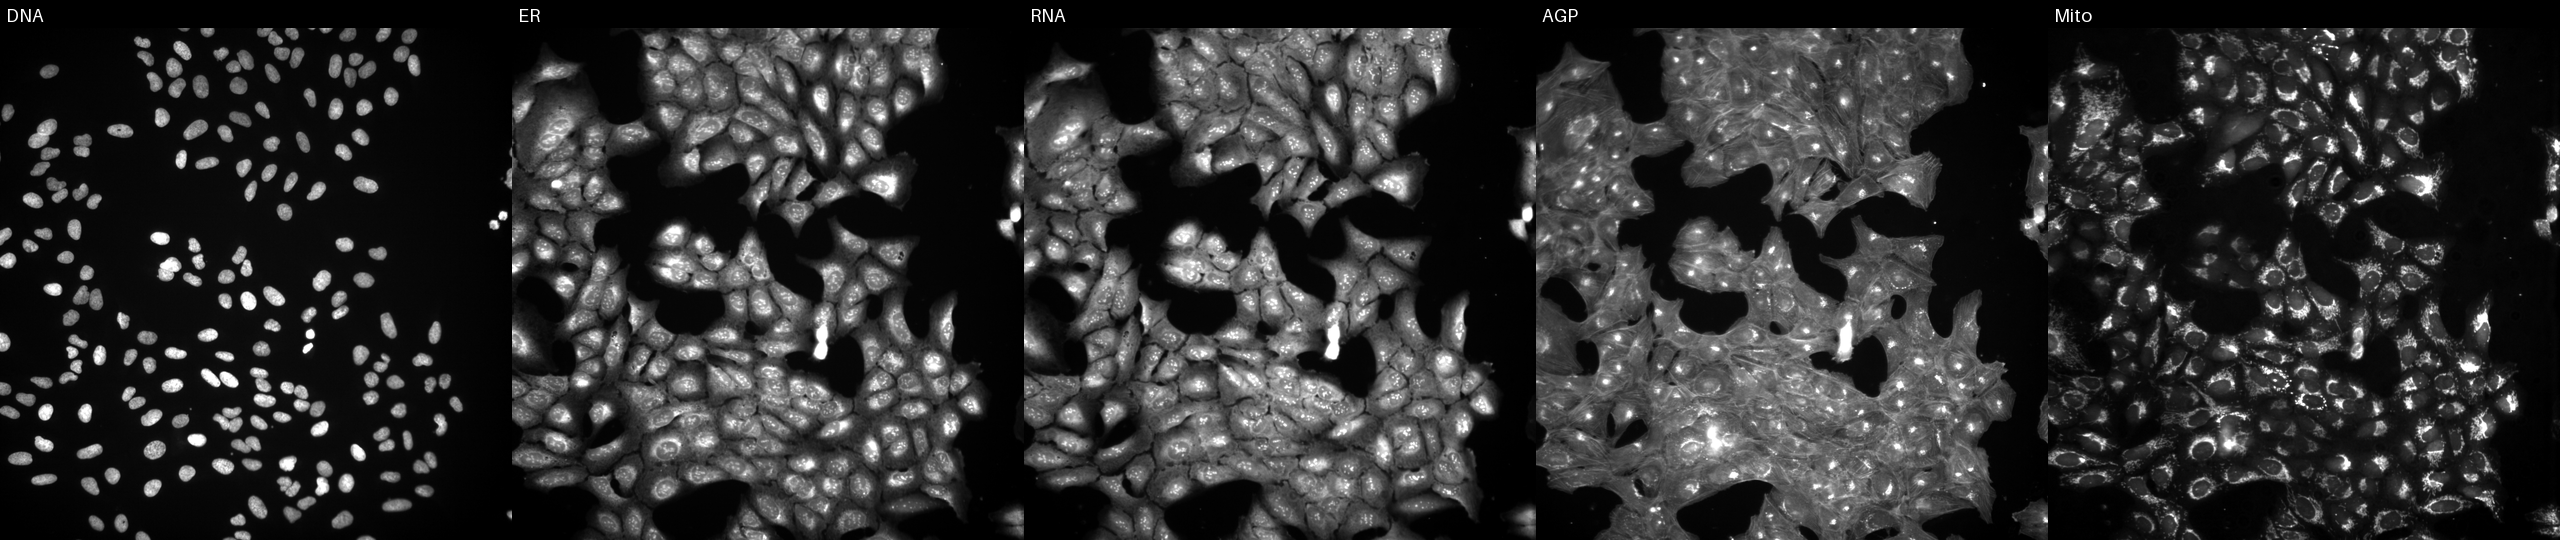
This image strip shows the five Cell Painting channels for a single field of U2OS cells exposed to a small-molecule compound (InChIKey HORUHNUJKIZYMS-UHFFFAOYSA-N). Panels show, left to right, DNA, ER, RNA, AGP, and Mito.